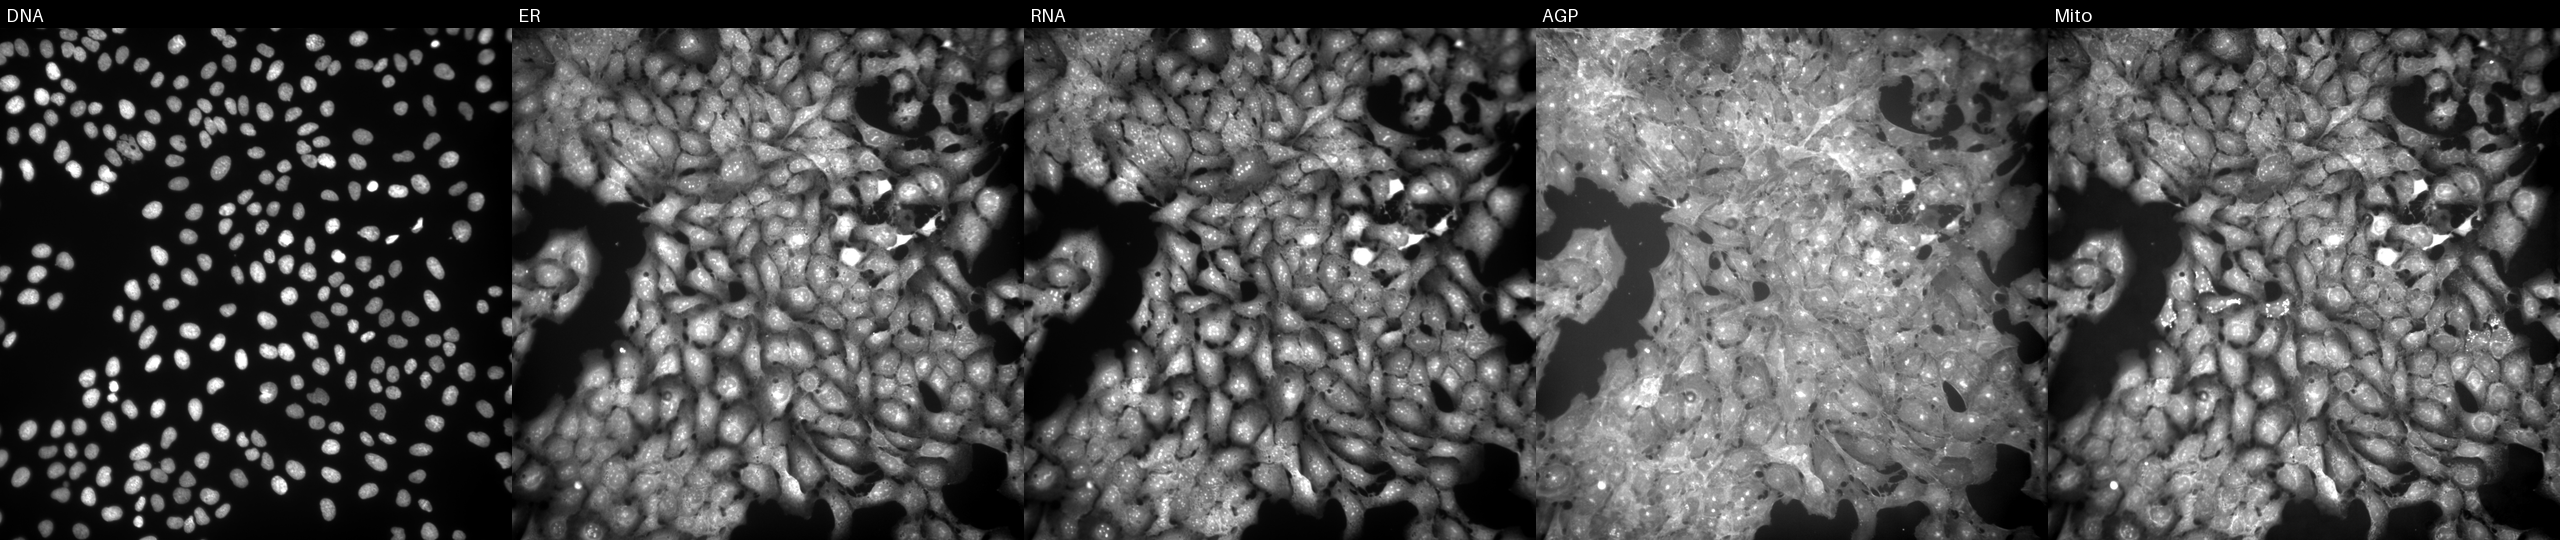
This image strip shows the five Cell Painting channels for a single field of U2OS cells exposed to the positive-control compound FK-866 (JUMP id JCP2022_046054). The five panels, left to right, show DNA (nuclei); ER (endoplasmic reticulum); RNA (nucleoli and cytoplasmic RNA); AGP (actin cytoskeleton, Golgi, and plasma membrane); Mito (mitochondria).